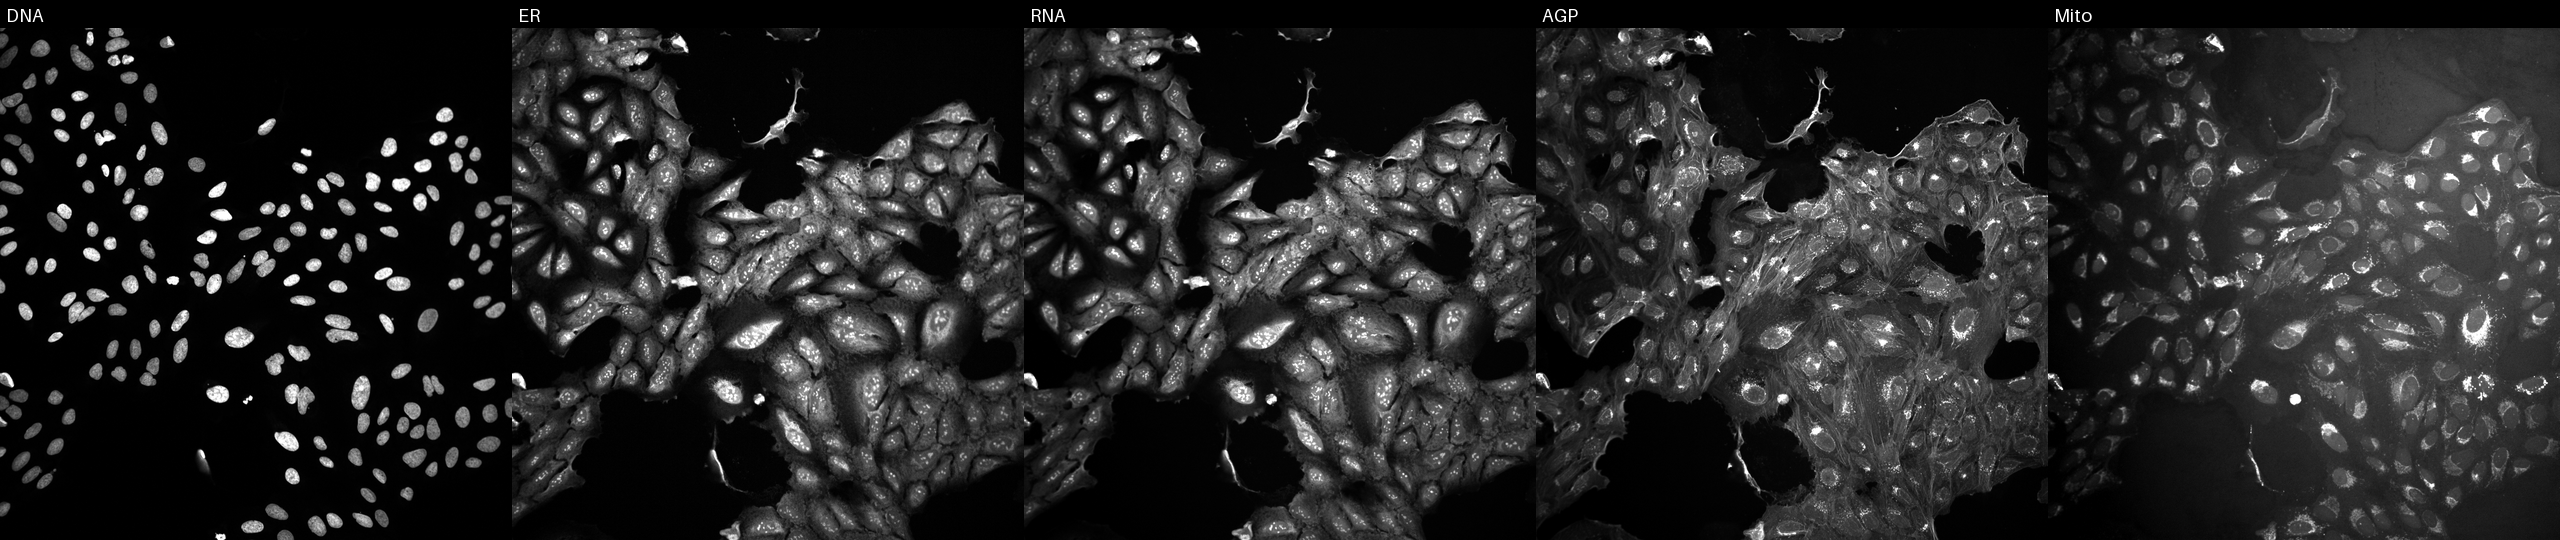
Panels show, left to right, Hoechst 33342, concanavalin A, SYTO 14, phalloidin and WGA, MitoTracker. U2OS osteosarcoma cells perturbed with a small-molecule compound (InChIKey DUKGMMDYBOMTLU-UHFFFAOYSA-N). Cell Painting assay, JUMP-CP dataset. Source 10, plate Dest210531-152149, well K22.